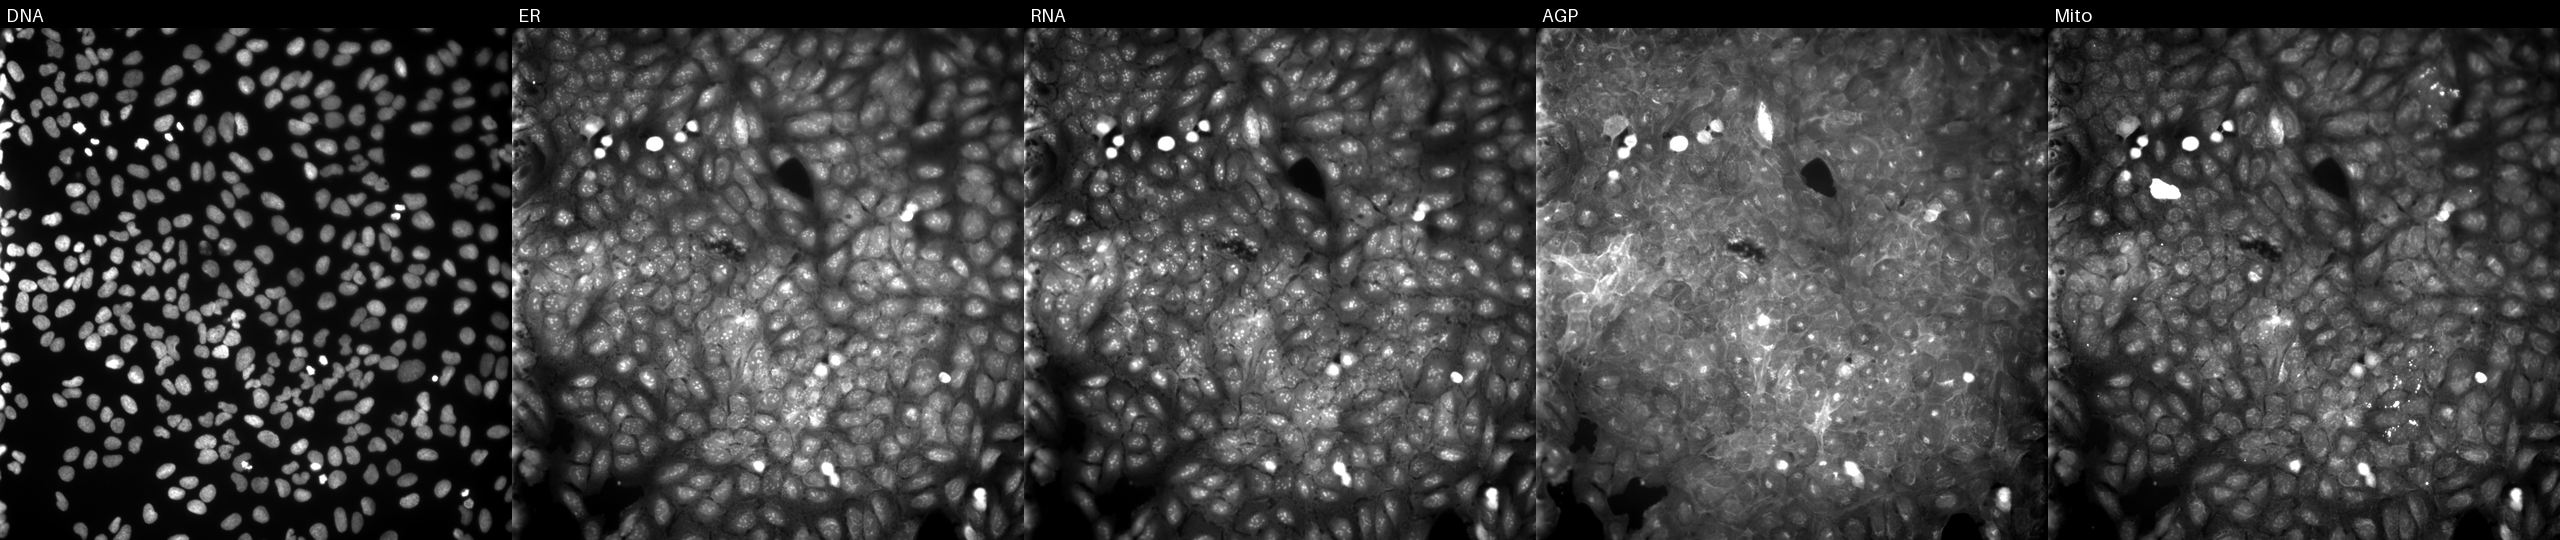
This image strip shows the five Cell Painting channels for a single field of U2OS cells treated with a small-molecule compound. From left to right: DNA (nuclei); ER (endoplasmic reticulum); RNA (nucleoli and cytoplasmic RNA); AGP (actin cytoskeleton, Golgi, and plasma membrane); Mito (mitochondria).